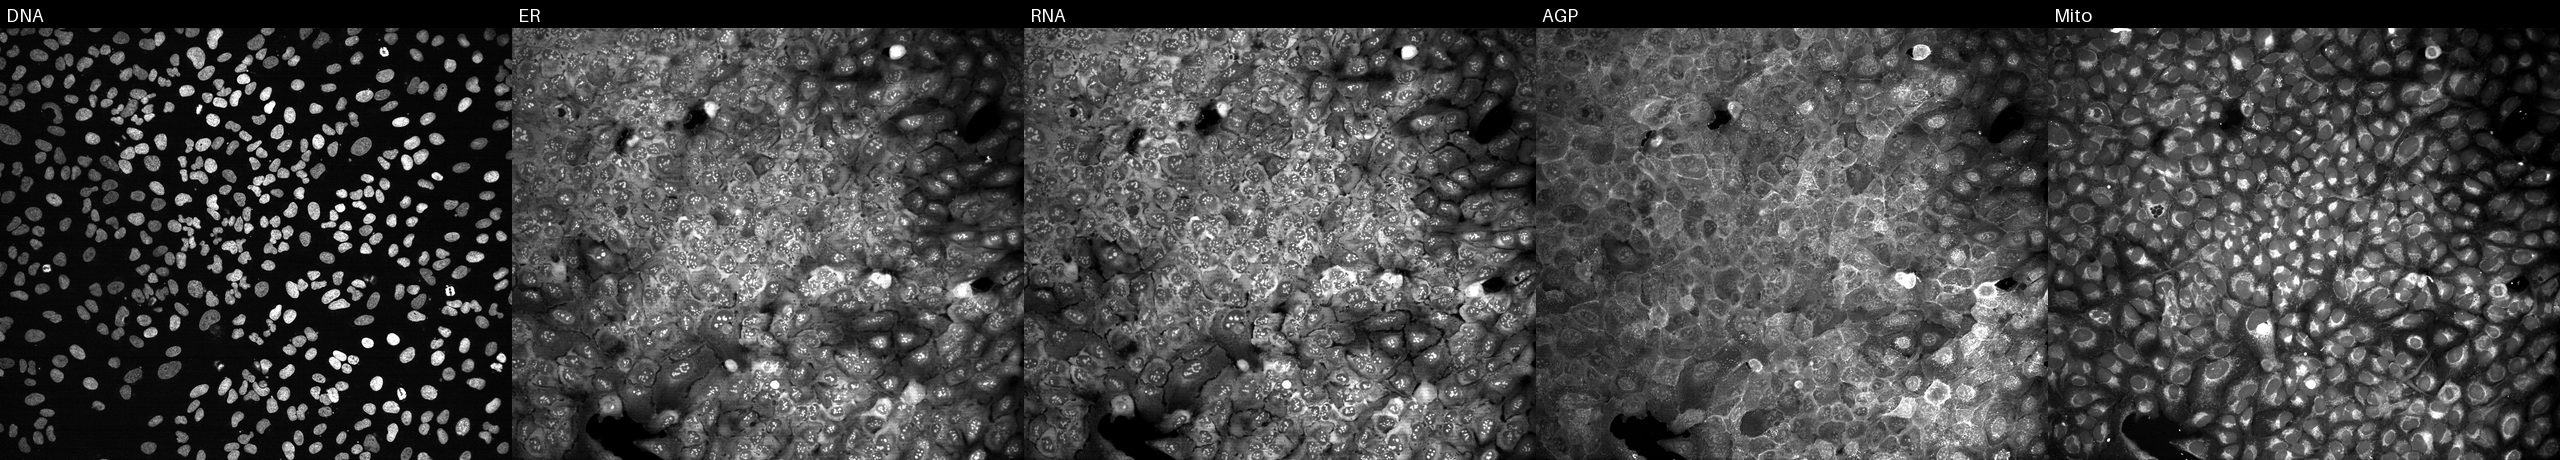
U2OS cells, Cell Painting assay, CRISPR-edited to disrupt GPHN (JUMP id JCP2022_802800). Channels (left→right): DNA, ER, RNA, AGP, and Mito. Each panel is percentile-stretched 16-bit fluorescence.